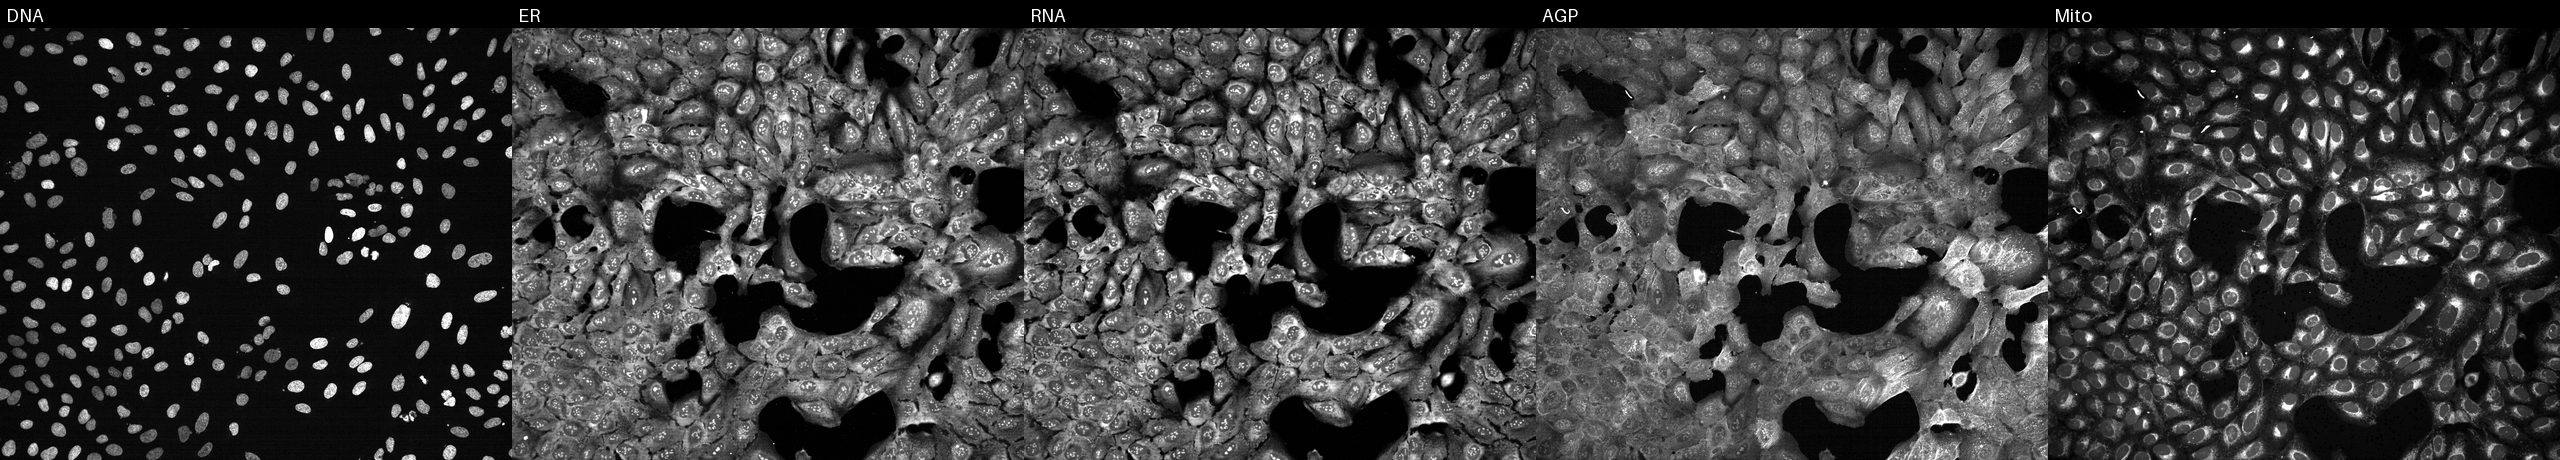
This image strip shows the five Cell Painting channels for a single field of U2OS cells following CRISPR knockout of CP. The five panels, left to right, show DNA, ER, RNA, AGP, and Mito. Source 13, plate CP-CC9-R2-01, well J10.